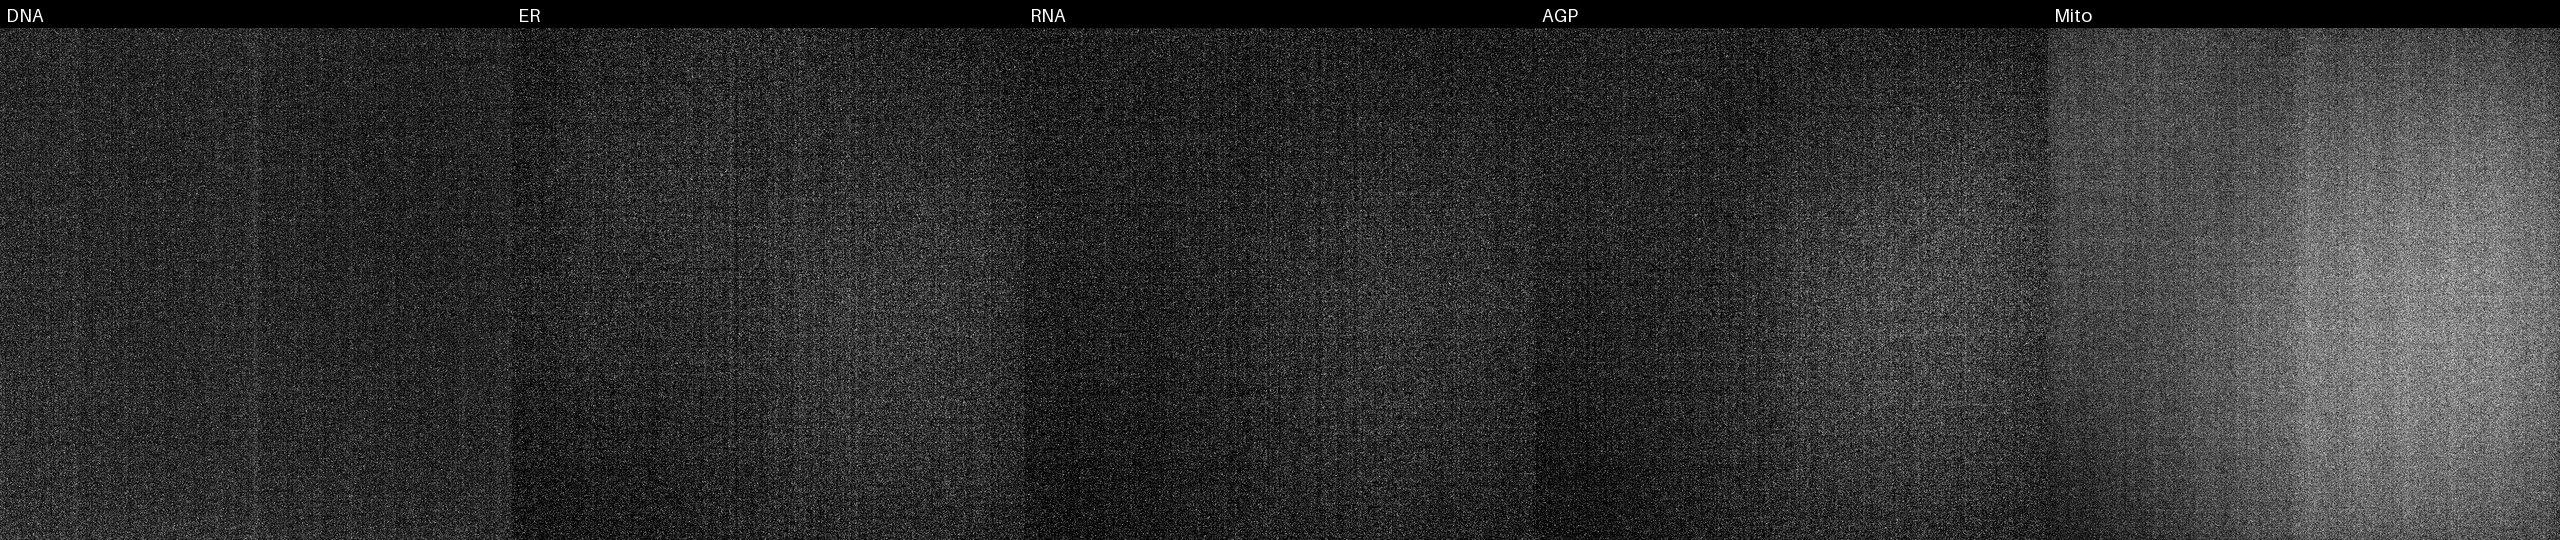
JUMP Cell Painting — TARGET2 plate. U2OS cells exposed to a small-molecule compound (InChIKey SZBGQDXLNMELTB-UHFFFAOYSA-N) (JUMP id JCP2022_086505). From left to right: Hoechst 33342, concanavalin A, SYTO 14, phalloidin and WGA, MitoTracker.